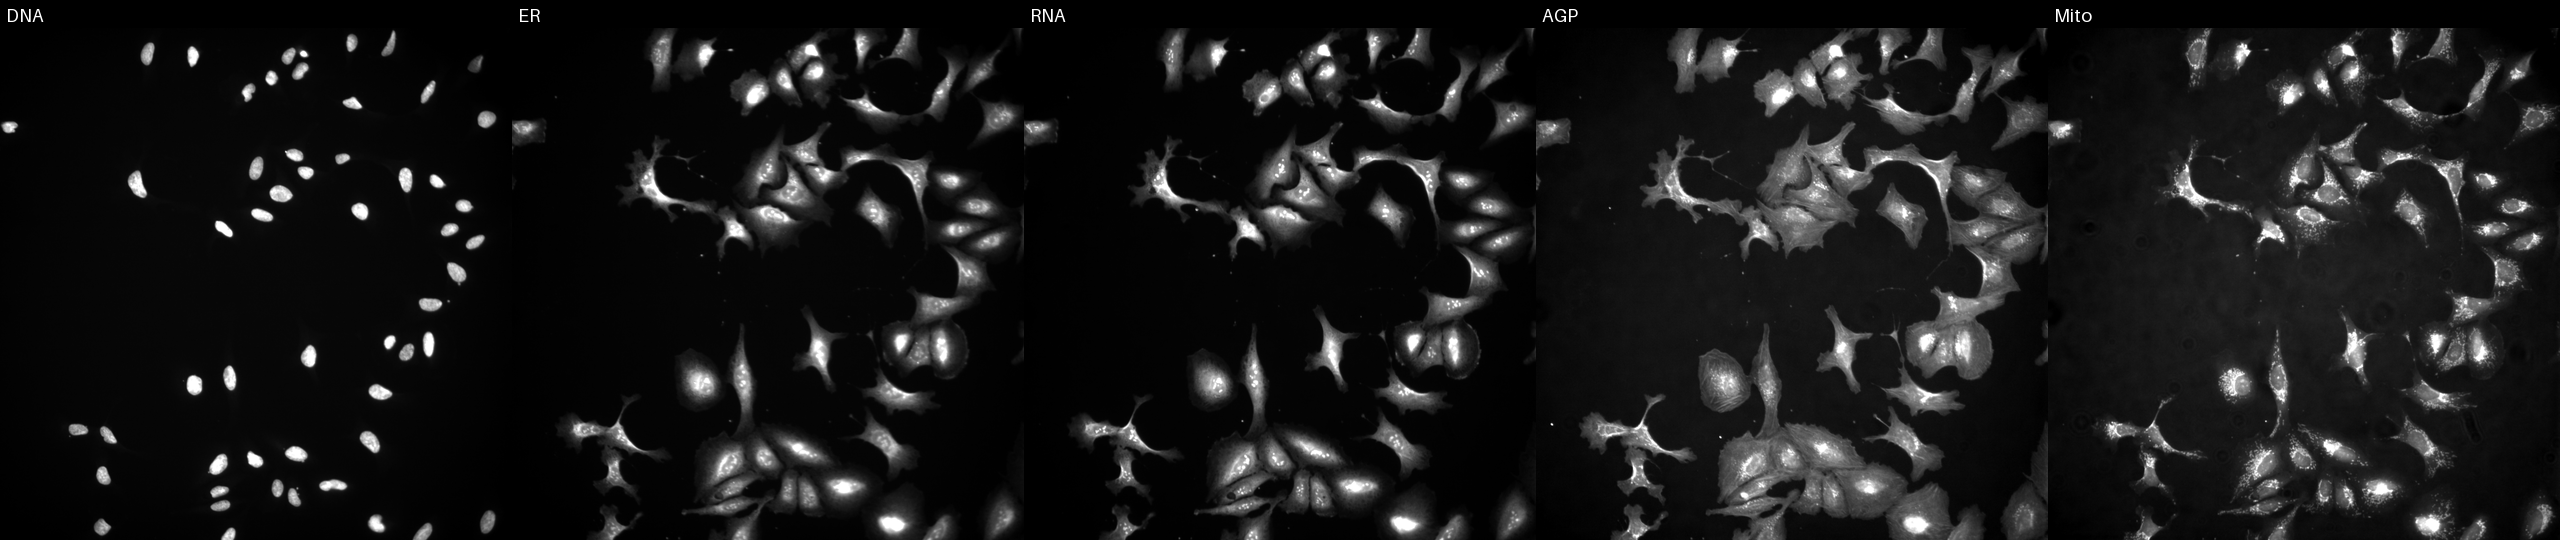
U2OS cells, Cell Painting assay, untreated (empty-well control). From left to right: DNA, ER, RNA, AGP, and Mito. Each panel is percentile-stretched 16-bit fluorescence. Source 4, plate BR00124787, well L16.